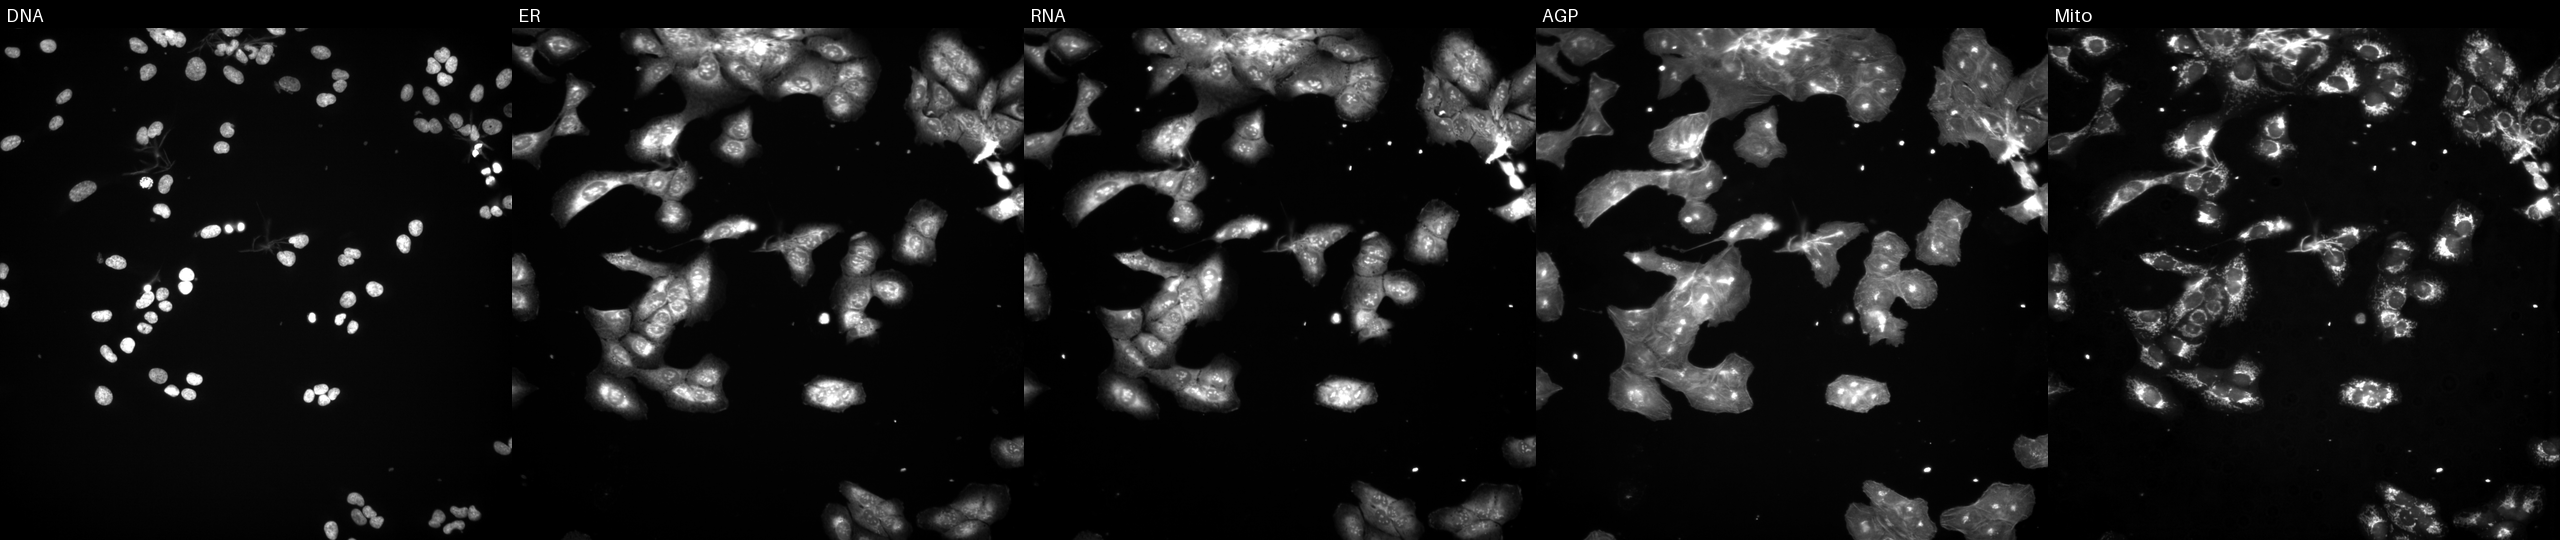
High-content fluorescence microscopy (Cell Painting). Cell line: U2OS. Perturbation: exposed to a small-molecule compound (InChIKey RRGOVOKPIJIFFY-UHFFFAOYSA-N) (JUMP id JCP2022_080223). From left to right: DNA (nuclei); ER (endoplasmic reticulum); RNA (nucleoli and cytoplasmic RNA); AGP (actin cytoskeleton, Golgi, and plasma membrane); Mito (mitochondria). Source 3, plate BR5867b3, well E04.